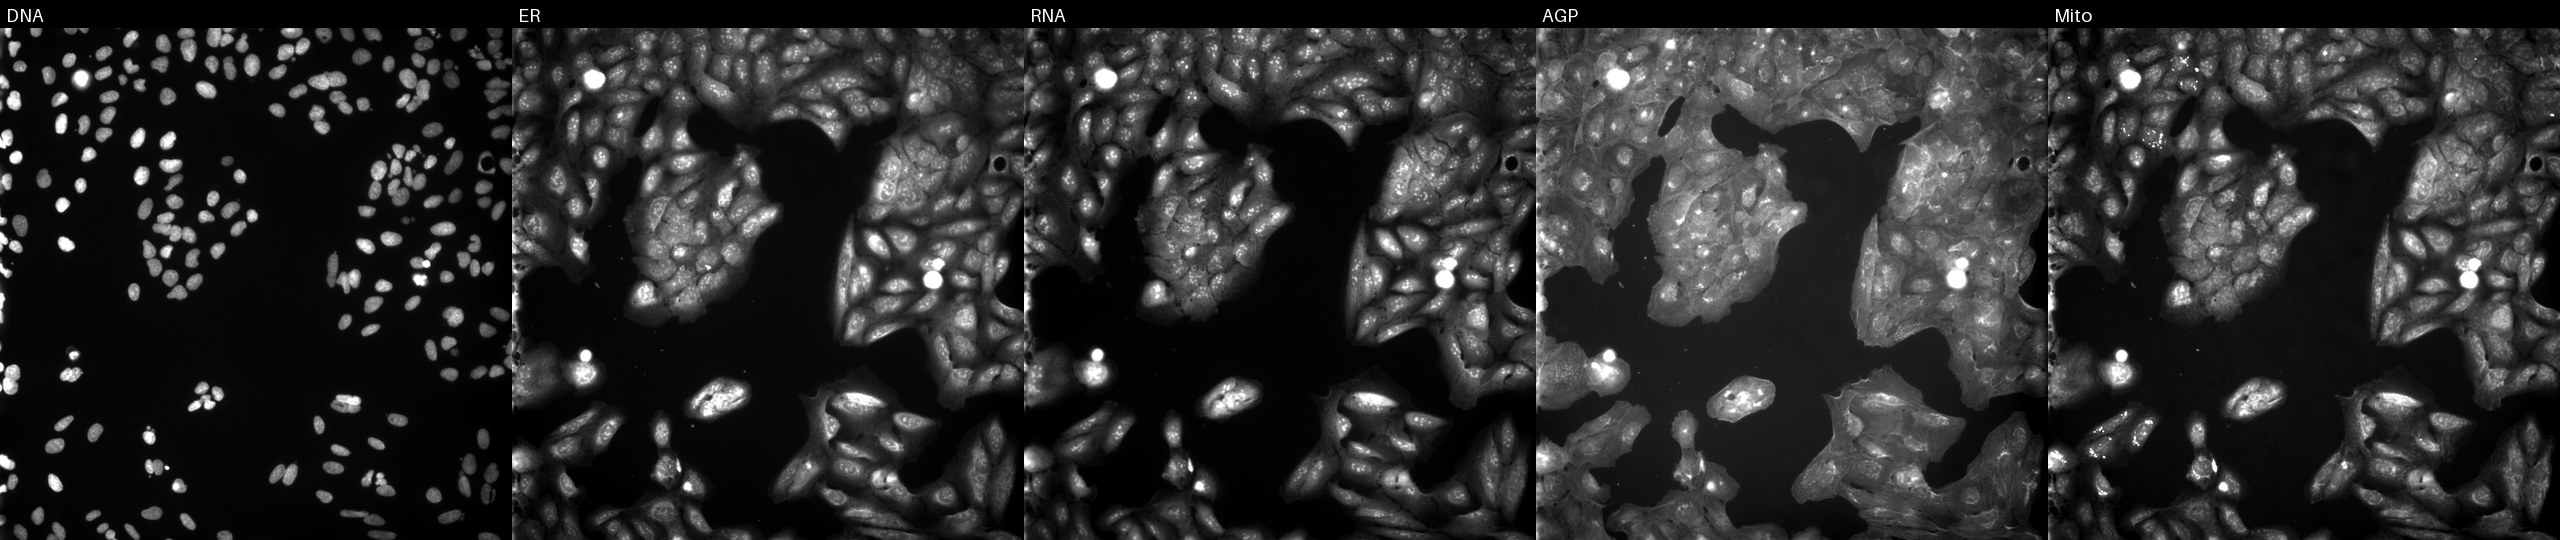
JUMP Cell Painting — COMPOUND plate. U2OS cells exposed to a small-molecule compound (InChIKey CMAQQROATYYIHI-UHFFFAOYSA-N) (JUMP id JCP2022_012014). Channels (left→right): DNA (nuclei); ER (endoplasmic reticulum); RNA (nucleoli and cytoplasmic RNA); AGP (actin cytoskeleton, Golgi, and plasma membrane); Mito (mitochondria). Source 9, plate GR00003381, well L15.